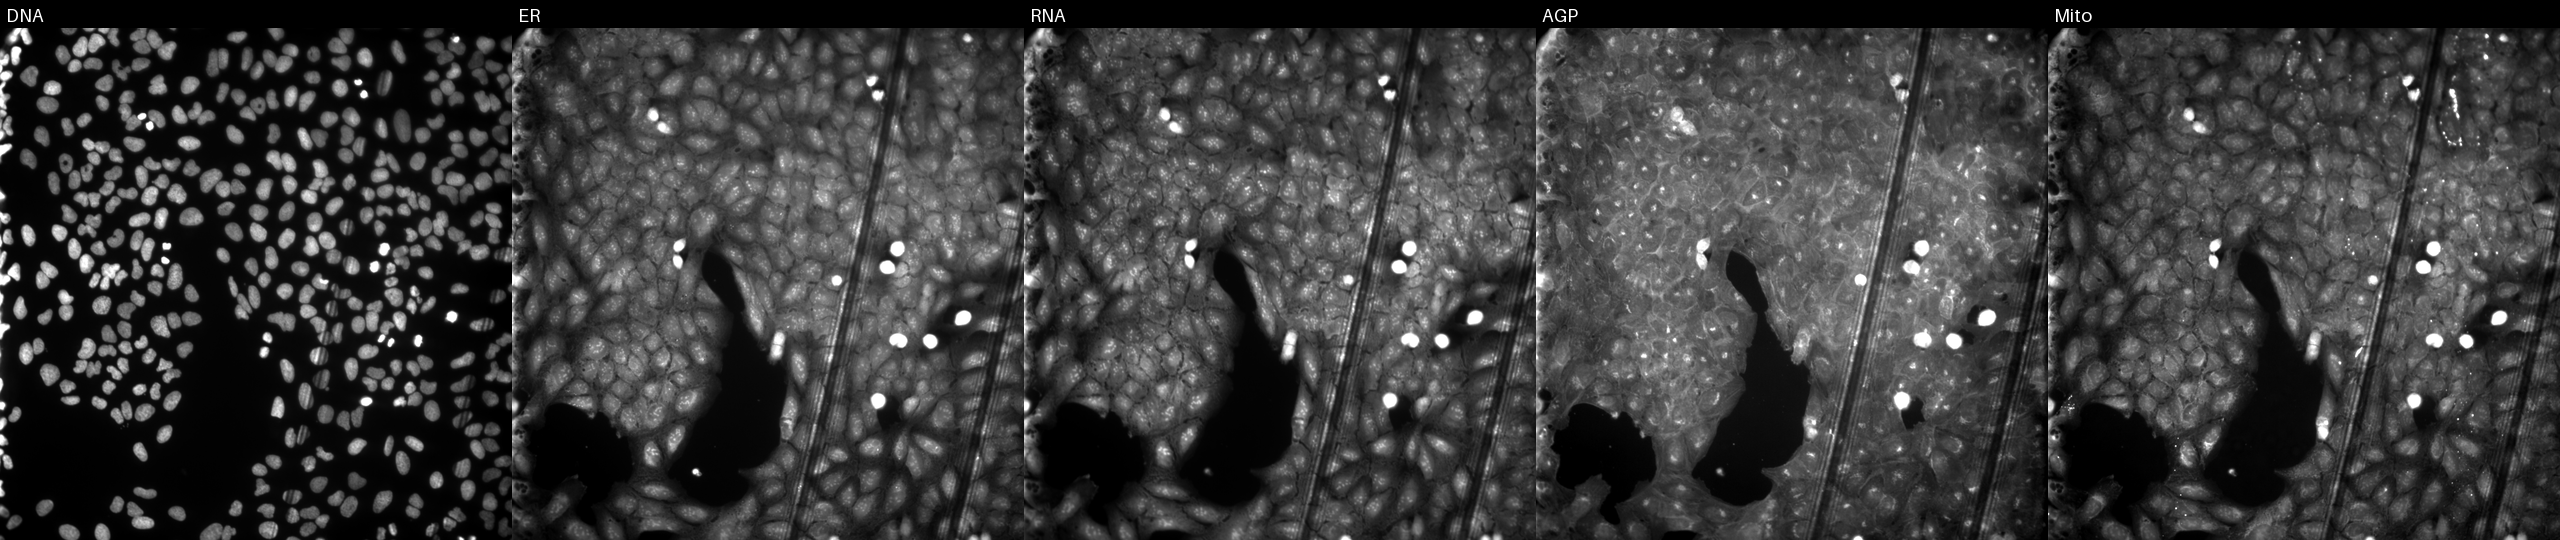
JUMP Cell Painting — COMPOUND plate. U2OS cells perturbed with a small-molecule compound (InChIKey TWDLVCXZJMHDQS-UHFFFAOYSA-N). From left to right: DNA (nuclei); ER (endoplasmic reticulum); RNA (nucleoli and cytoplasmic RNA); AGP (actin cytoskeleton, Golgi, and plasma membrane); Mito (mitochondria).